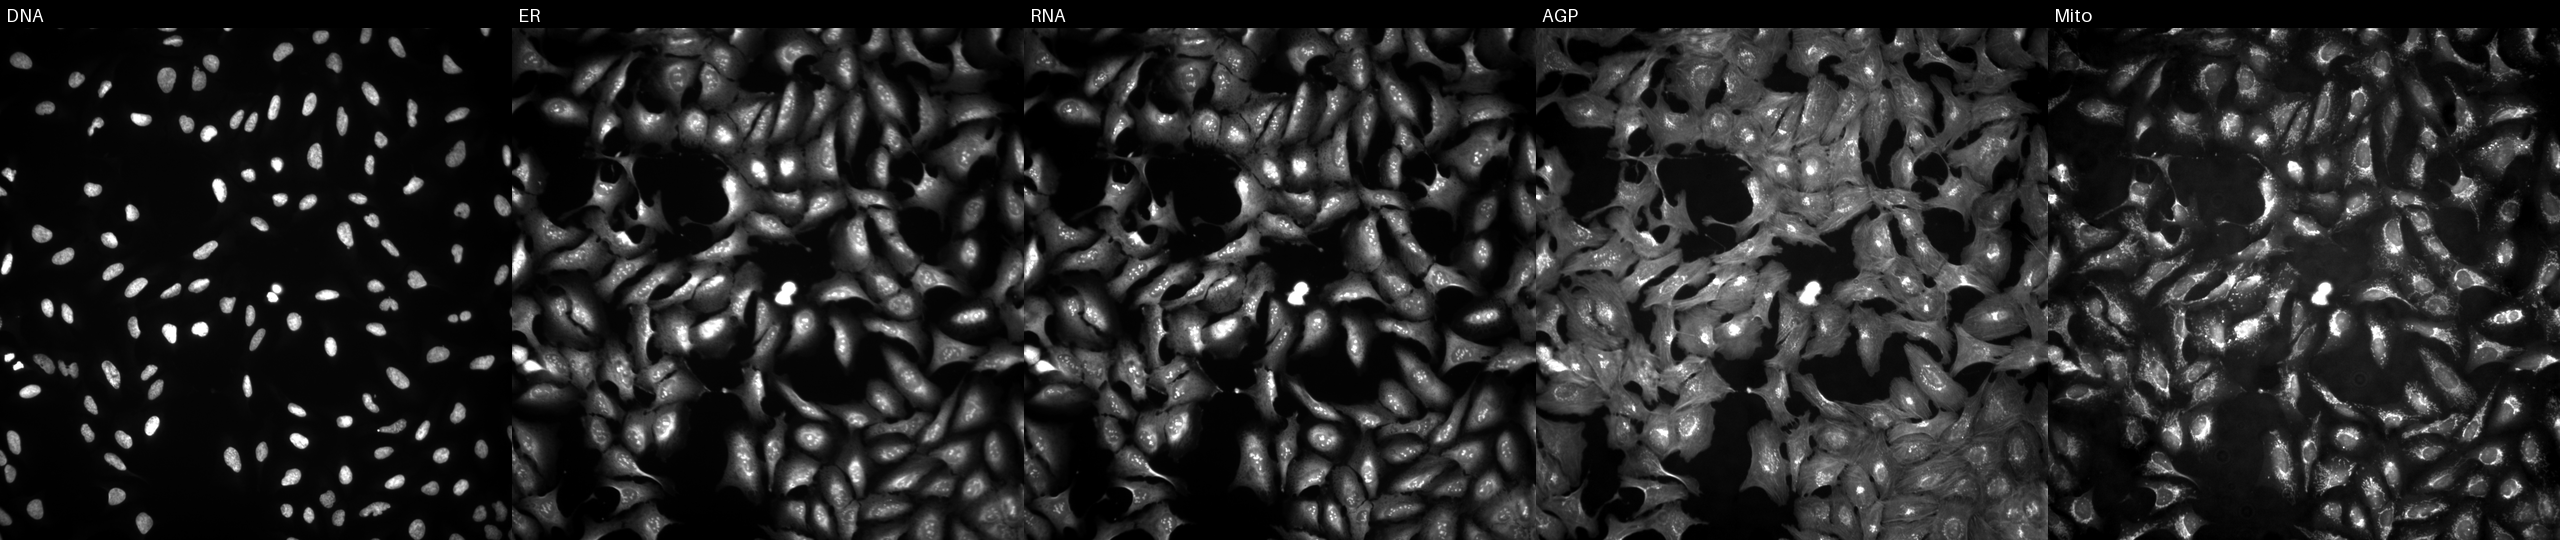
U2OS cells, Cell Painting assay, with C1QTNF3 overexpressed (ORF) (JUMP id JCP2022_912163). Channels (left→right): DNA (nuclei); ER (endoplasmic reticulum); RNA (nucleoli and cytoplasmic RNA); AGP (actin cytoskeleton, Golgi, and plasma membrane); Mito (mitochondria). Each panel is percentile-stretched 16-bit fluorescence.